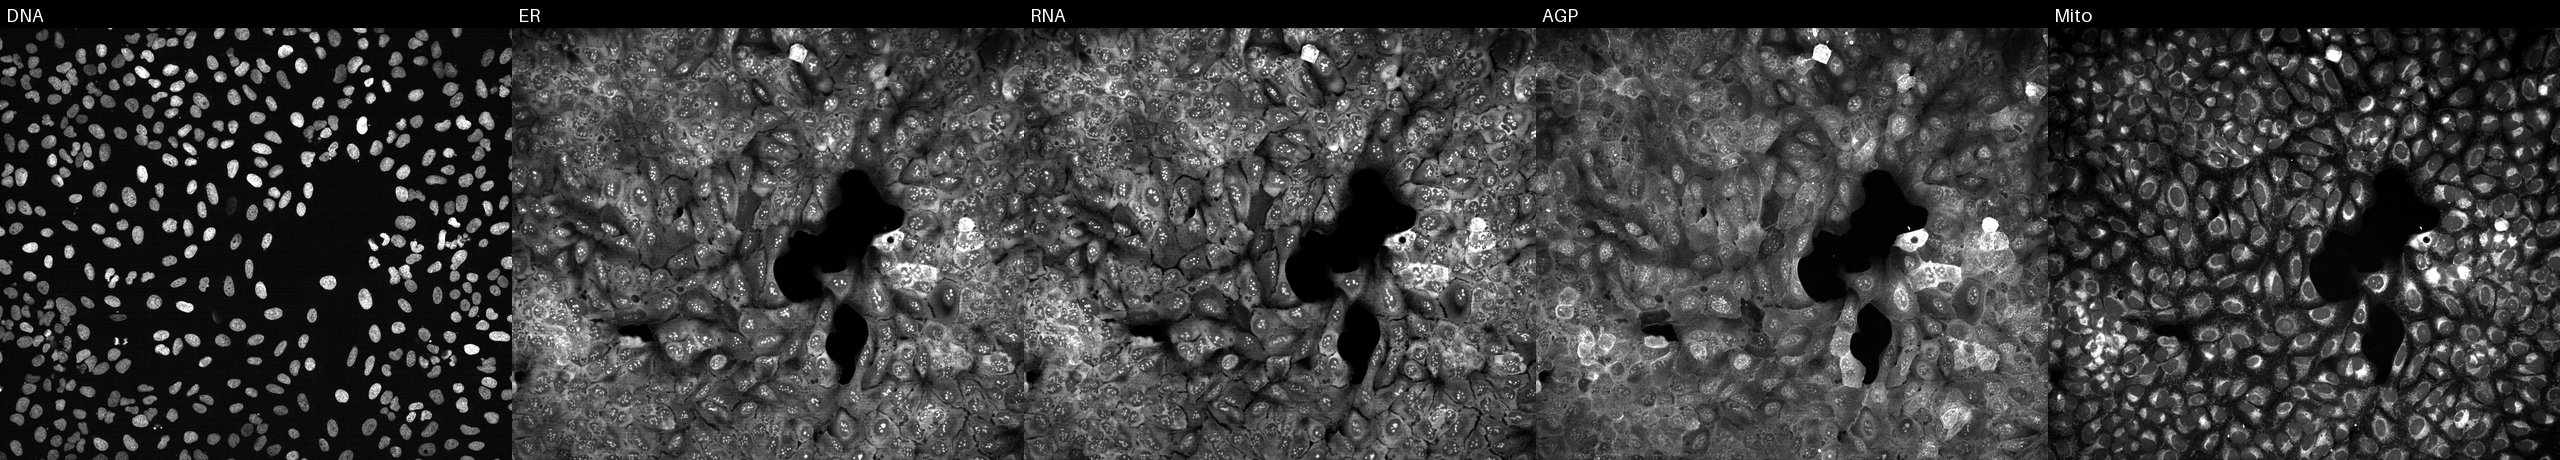
High-content fluorescence microscopy (Cell Painting). Cell line: U2OS. Perturbation: following CRISPR knockout of ABCG8. Channels (left→right): DNA, ER, RNA, AGP, and Mito.